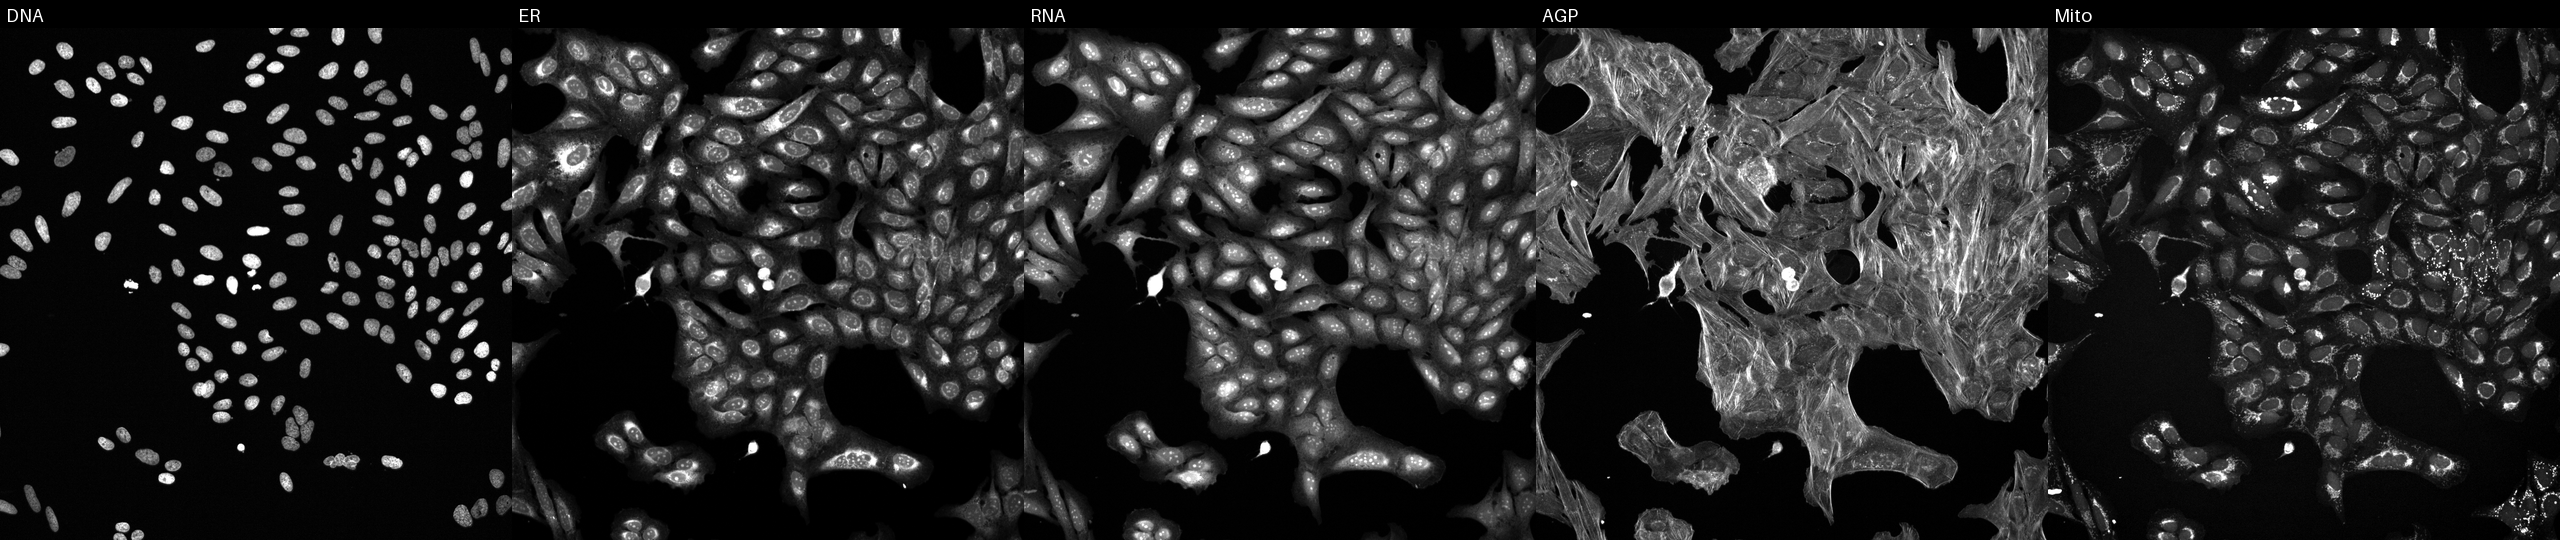
This image strip shows the five Cell Painting channels for a single field of U2OS cells treated with a small-molecule compound (InChIKey NBHPRWLFLUBAIE-UHFFFAOYSA-N). The five panels, left to right, show DNA (nuclei); ER (endoplasmic reticulum); RNA (nucleoli and cytoplasmic RNA); AGP (actin cytoskeleton, Golgi, and plasma membrane); Mito (mitochondria).